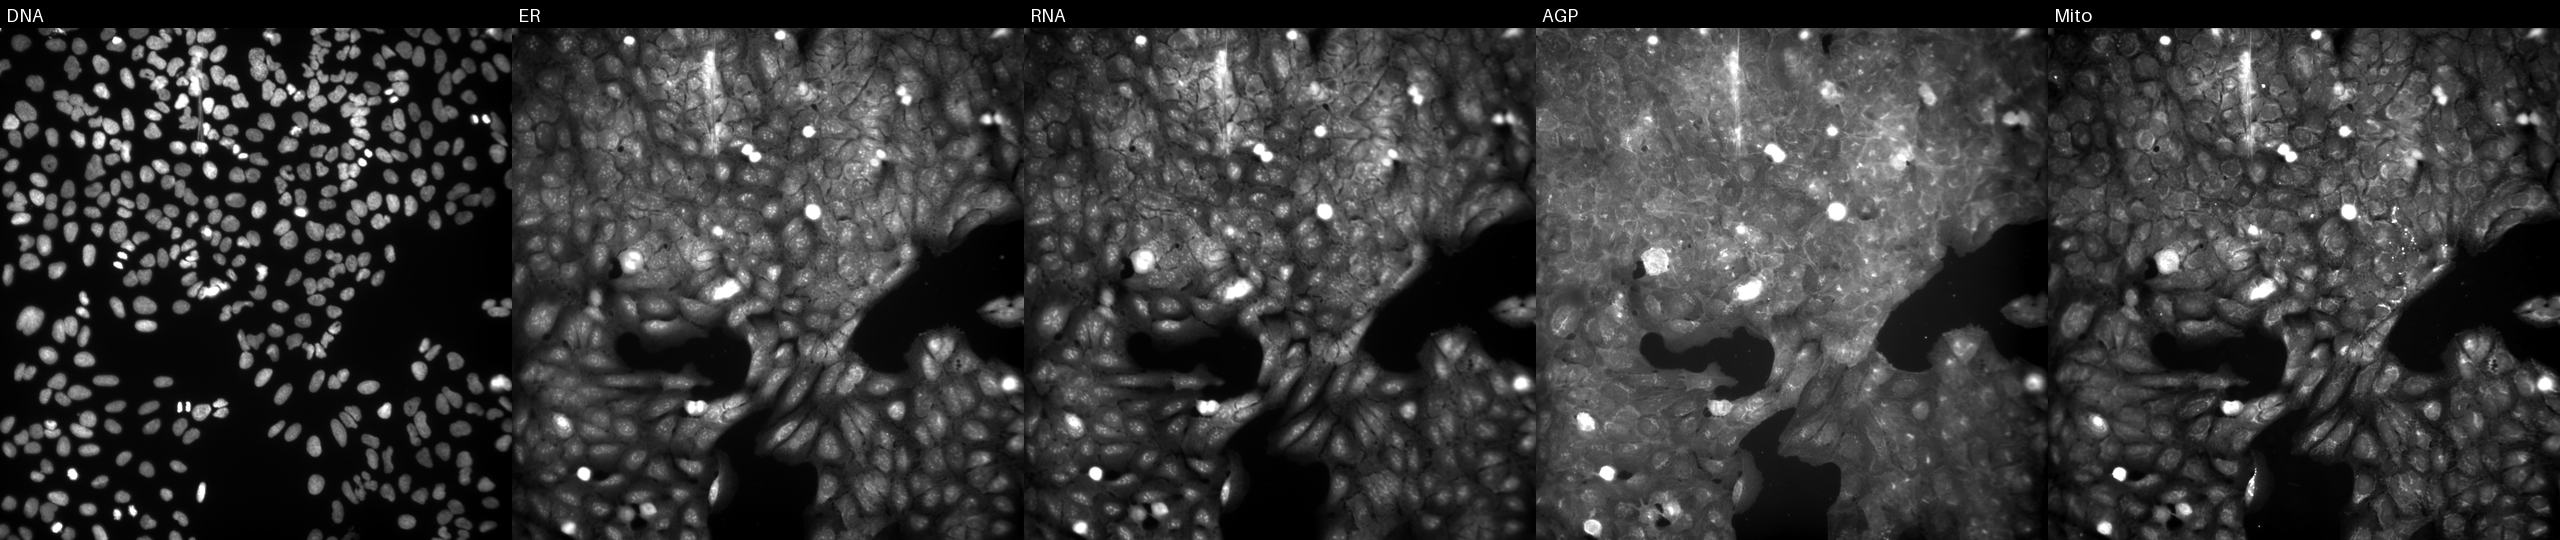
From left to right: Hoechst 33342, concanavalin A, SYTO 14, phalloidin and WGA, MitoTracker. U2OS osteosarcoma cells exposed to a small-molecule compound (InChIKey UUYHMRQNUHUBAC-UHFFFAOYSA-N). Cell Painting assay, JUMP-CP dataset.